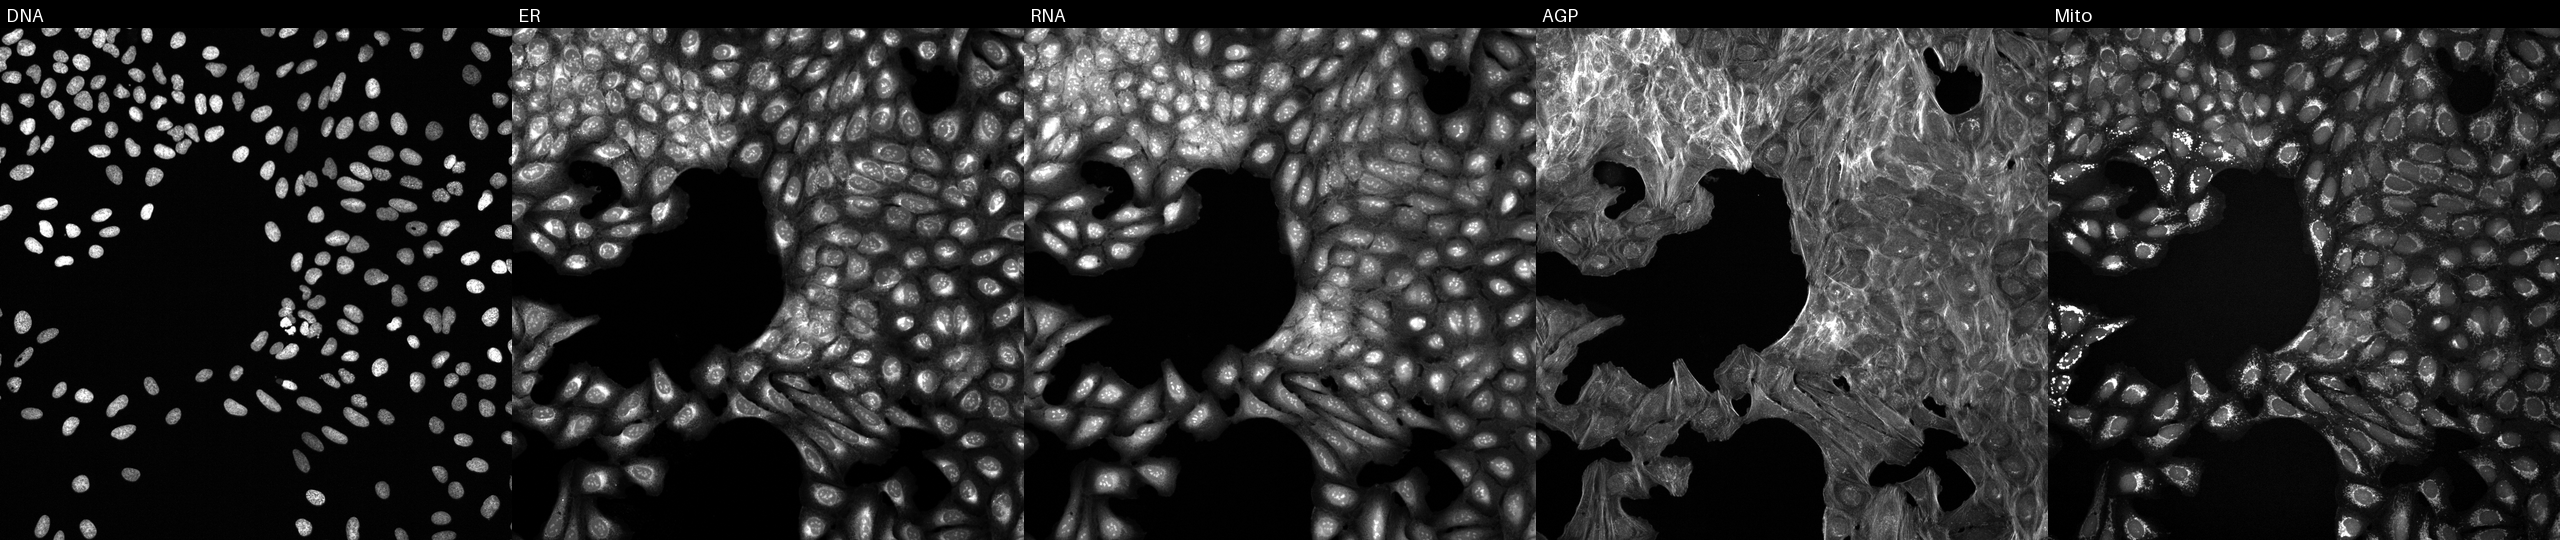
JUMP Cell Painting — TARGET2 plate. U2OS cells exposed to a small-molecule compound. Panels show, left to right, Hoechst 33342, concanavalin A, SYTO 14, phalloidin and WGA, MitoTracker. Source 6, plate 110000293093, well P22.